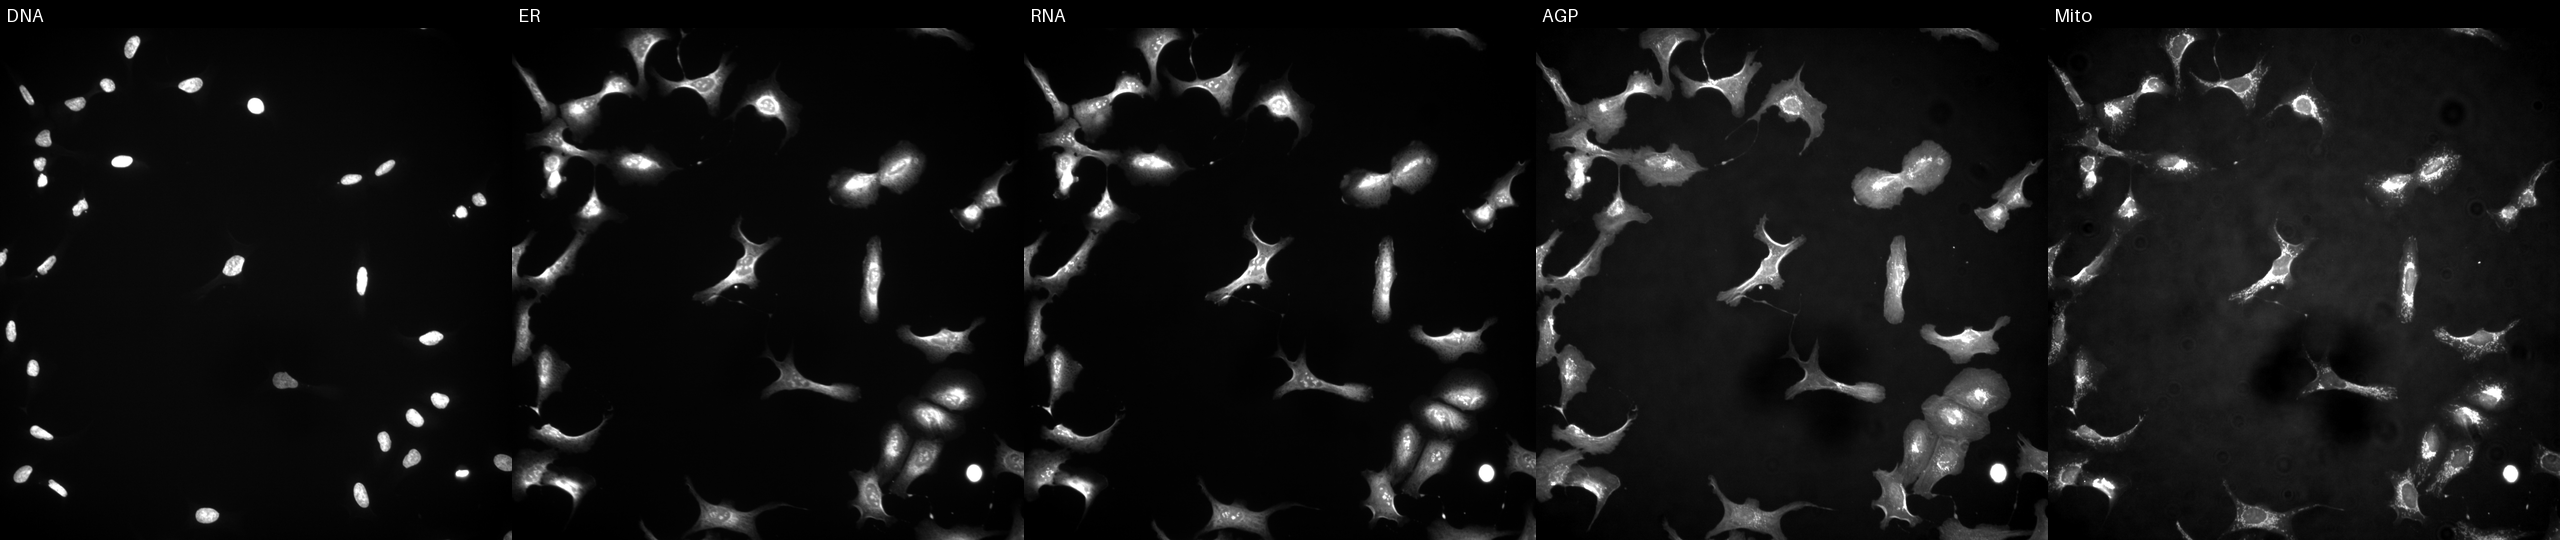
U2OS cells, Cell Painting assay, with CFHR3 overexpressed (ORF) (JUMP id JCP2022_910779). Panels show, left to right, Hoechst 33342, concanavalin A, SYTO 14, phalloidin and WGA, MitoTracker. Each panel is percentile-stretched 16-bit fluorescence. Source 4, plate BR00124790, well J08.